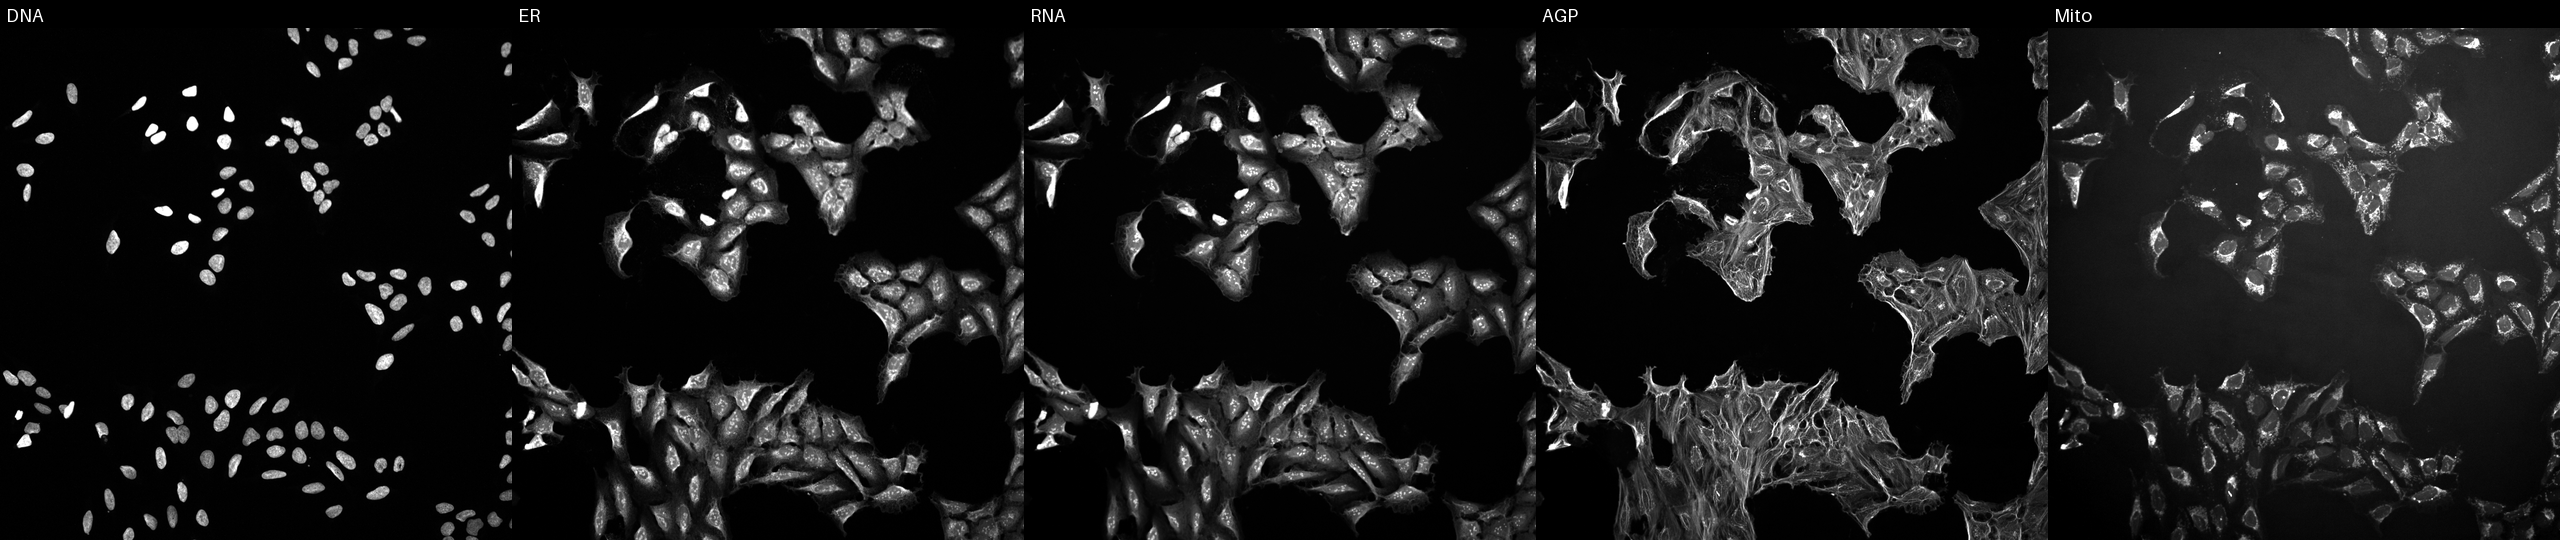
JUMP Cell Painting — TARGET2 plate. U2OS cells perturbed with a small-molecule compound (InChIKey XXRCUYVCPSWGCC-UHFFFAOYSA-N) (JUMP id JCP2022_106722). Panels show, left to right, DNA, ER, RNA, AGP, and Mito.